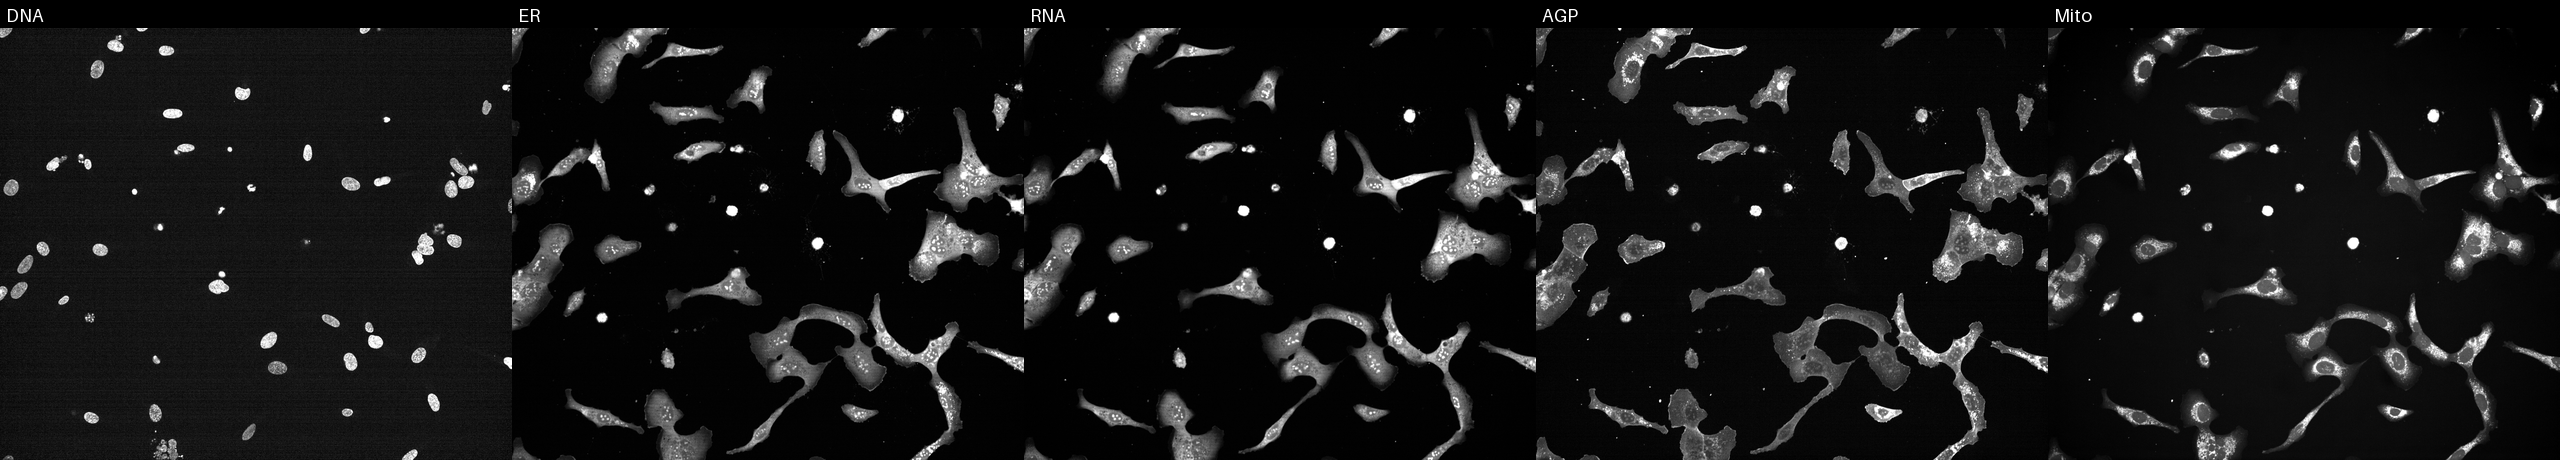
High-content fluorescence microscopy (Cell Painting). Cell line: U2OS. Perturbation: perturbed with a small-molecule compound (InChIKey XQVVPGYIWAGRNI-UHFFFAOYSA-N). From left to right: DNA (nuclei); ER (endoplasmic reticulum); RNA (nucleoli and cytoplasmic RNA); AGP (actin cytoskeleton, Golgi, and plasma membrane); Mito (mitochondria).